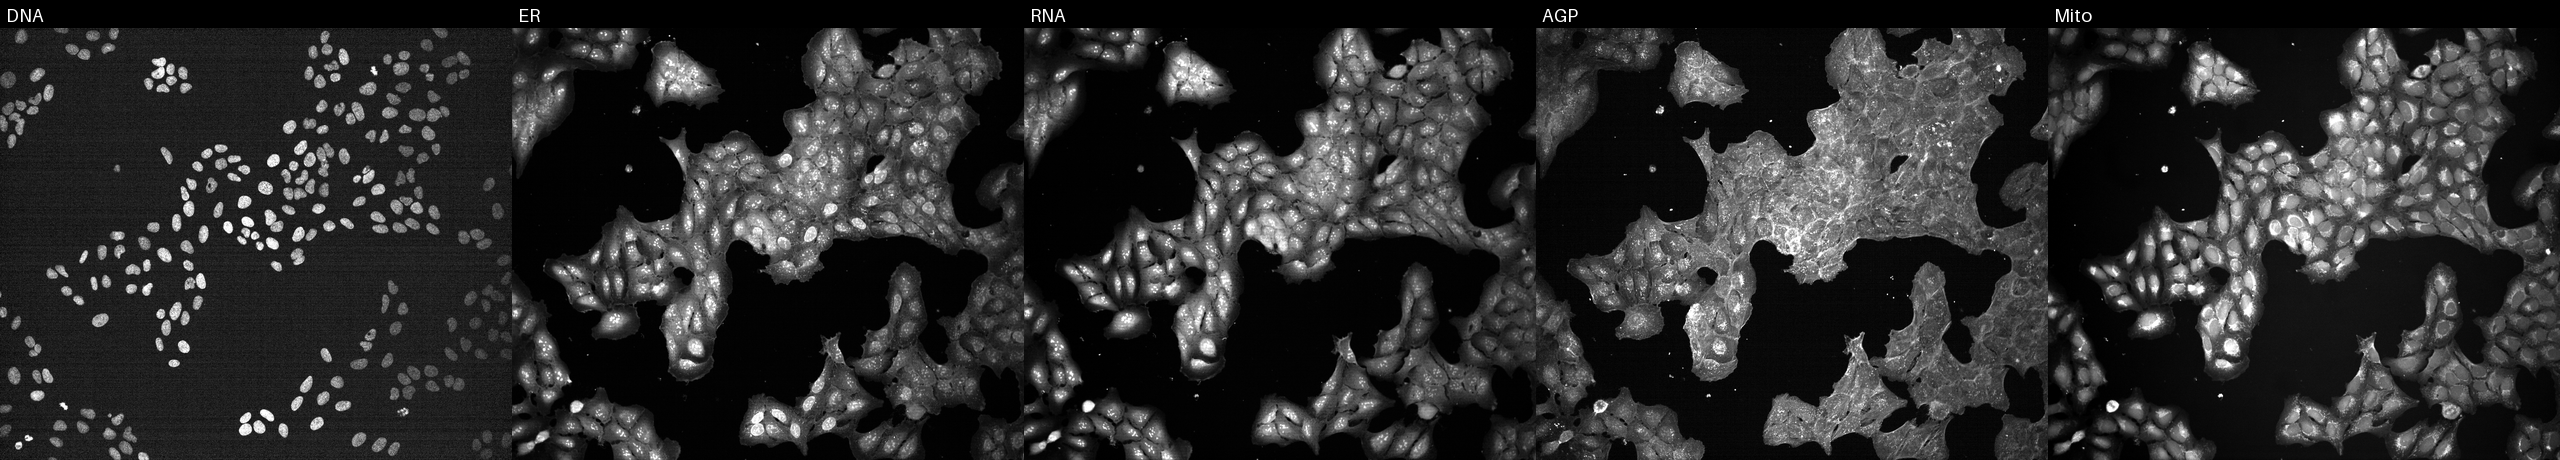
The five panels, left to right, show DNA, ER, RNA, AGP, and Mito. U2OS osteosarcoma cells exposed to a small-molecule compound (InChIKey QESQGTFWEQMCMH-UHFFFAOYSA-N) (JUMP id JCP2022_072945). Cell Painting assay, JUMP-CP dataset.